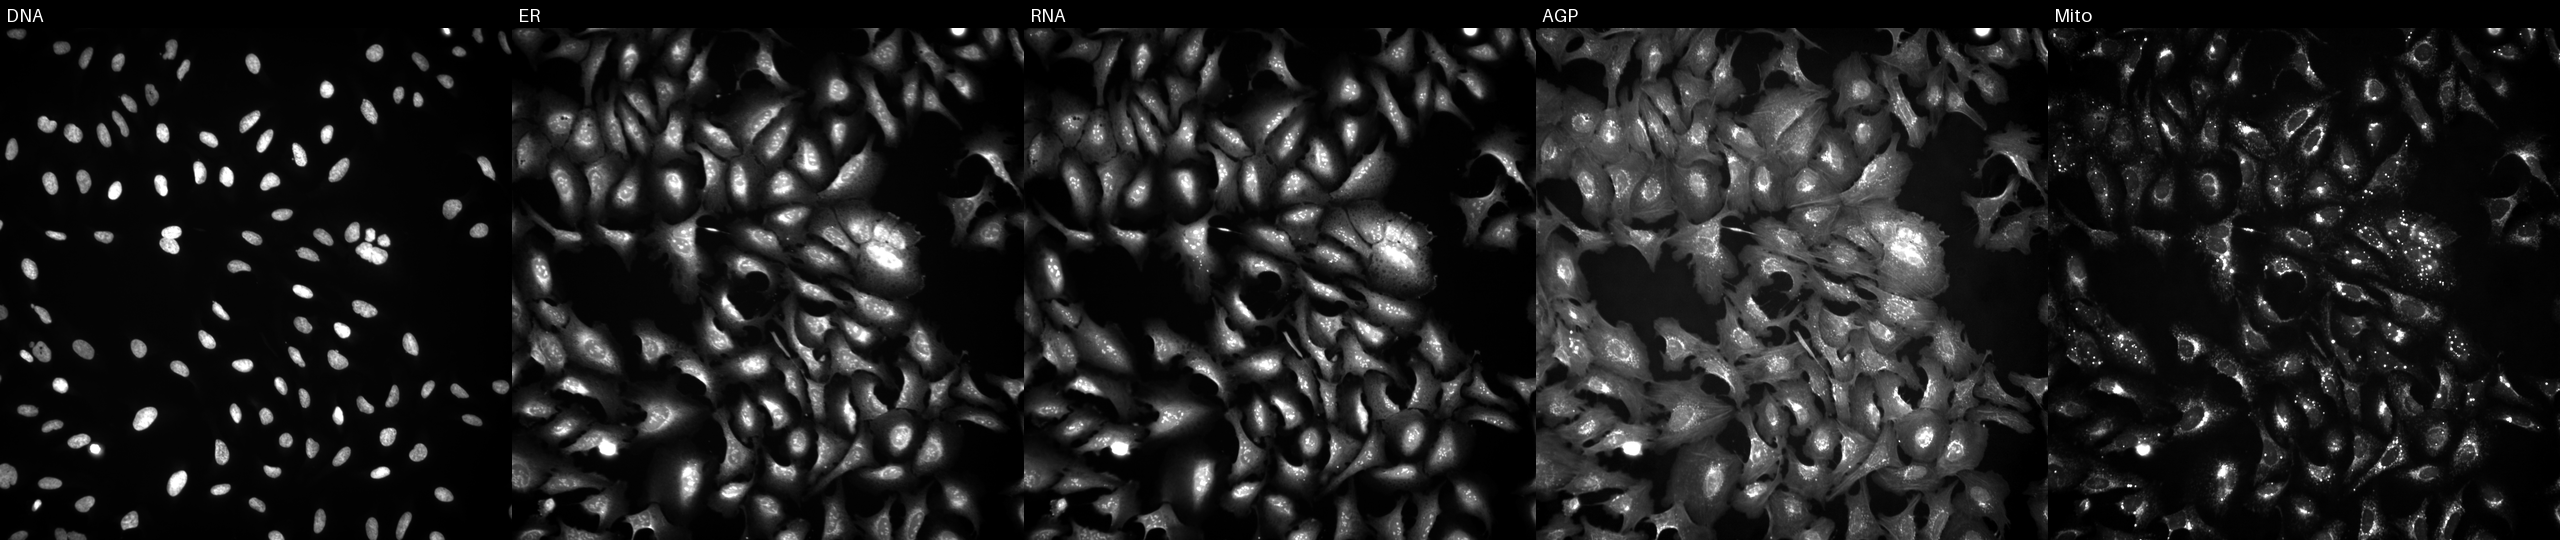
U2OS cells, Cell Painting assay, with NEK10 overexpressed (ORF) (JUMP id JCP2022_914277). From left to right: DNA, ER, RNA, AGP, and Mito. Each panel is percentile-stretched 16-bit fluorescence. Source 4, plate BR00123945, well E14.